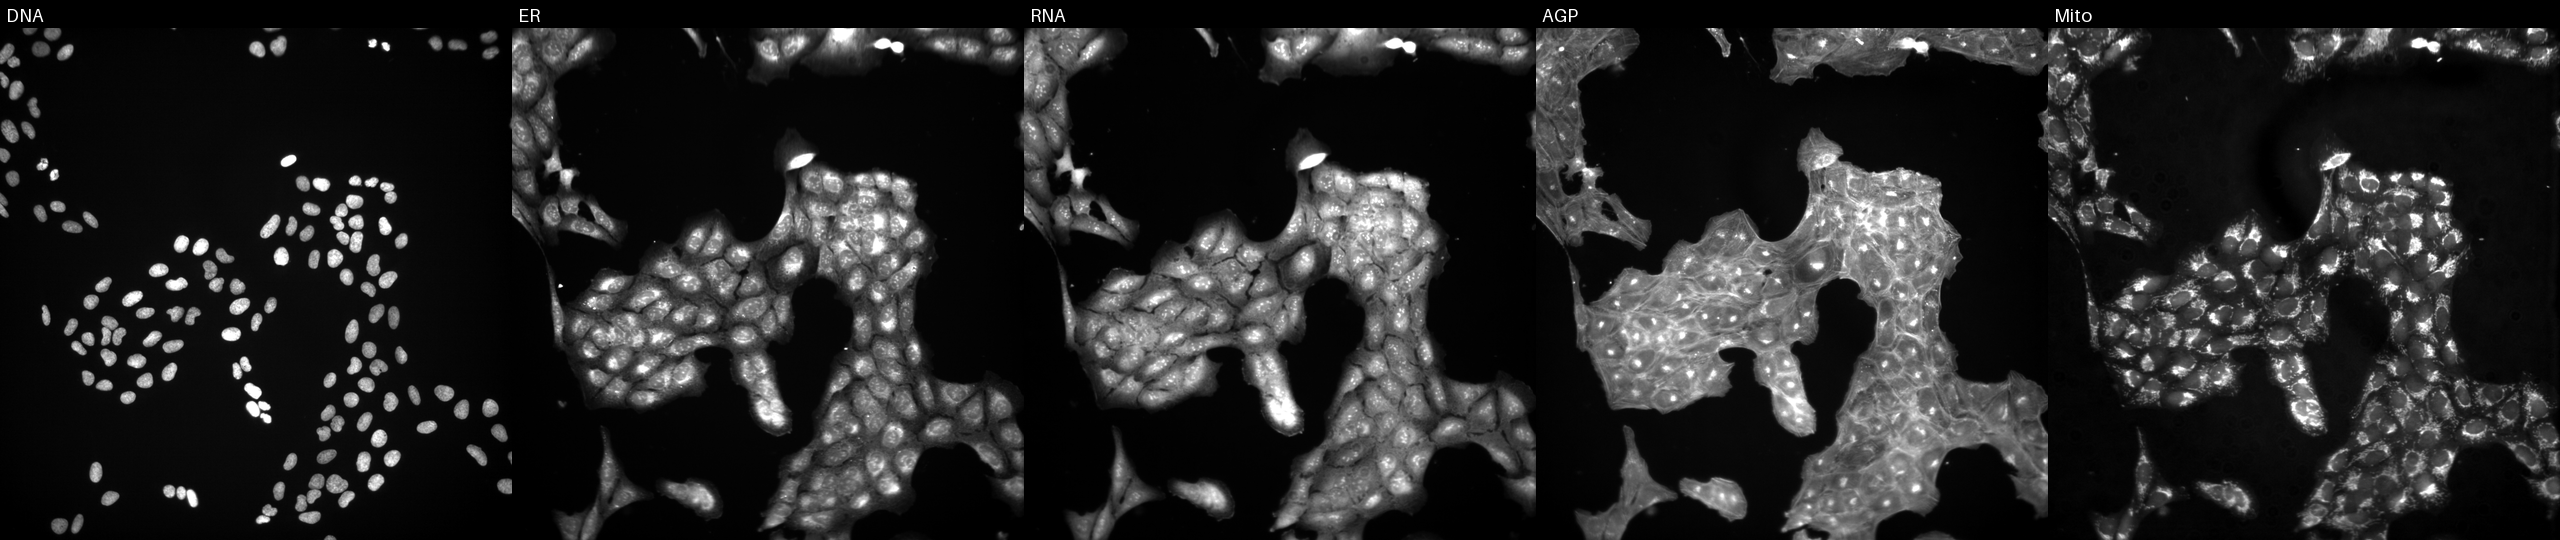
This image strip shows the five Cell Painting channels for a single field of U2OS cells perturbed with a small-molecule compound (InChIKey WPEWQEMJFLWMLV-UHFFFAOYSA-N) (JUMP id JCP2022_100264). Panels show, left to right, Hoechst 33342, concanavalin A, SYTO 14, phalloidin and WGA, MitoTracker.